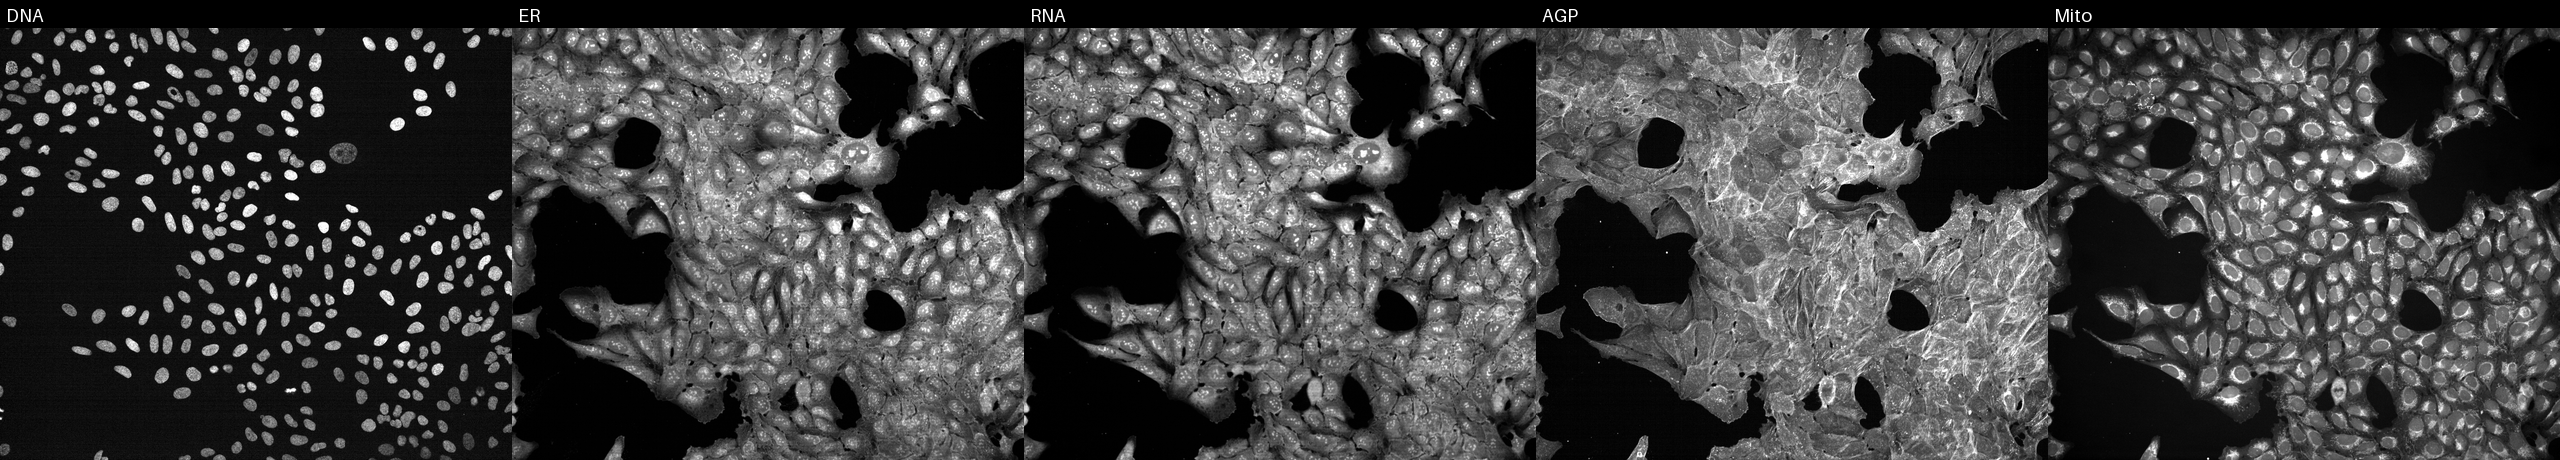
This image strip shows the five Cell Painting channels for a single field of U2OS cells treated with DMSO vehicle only (negative control). The five panels, left to right, show DNA, ER, RNA, AGP, and Mito. Source 7, plate CP3-SC1-25, well A20.